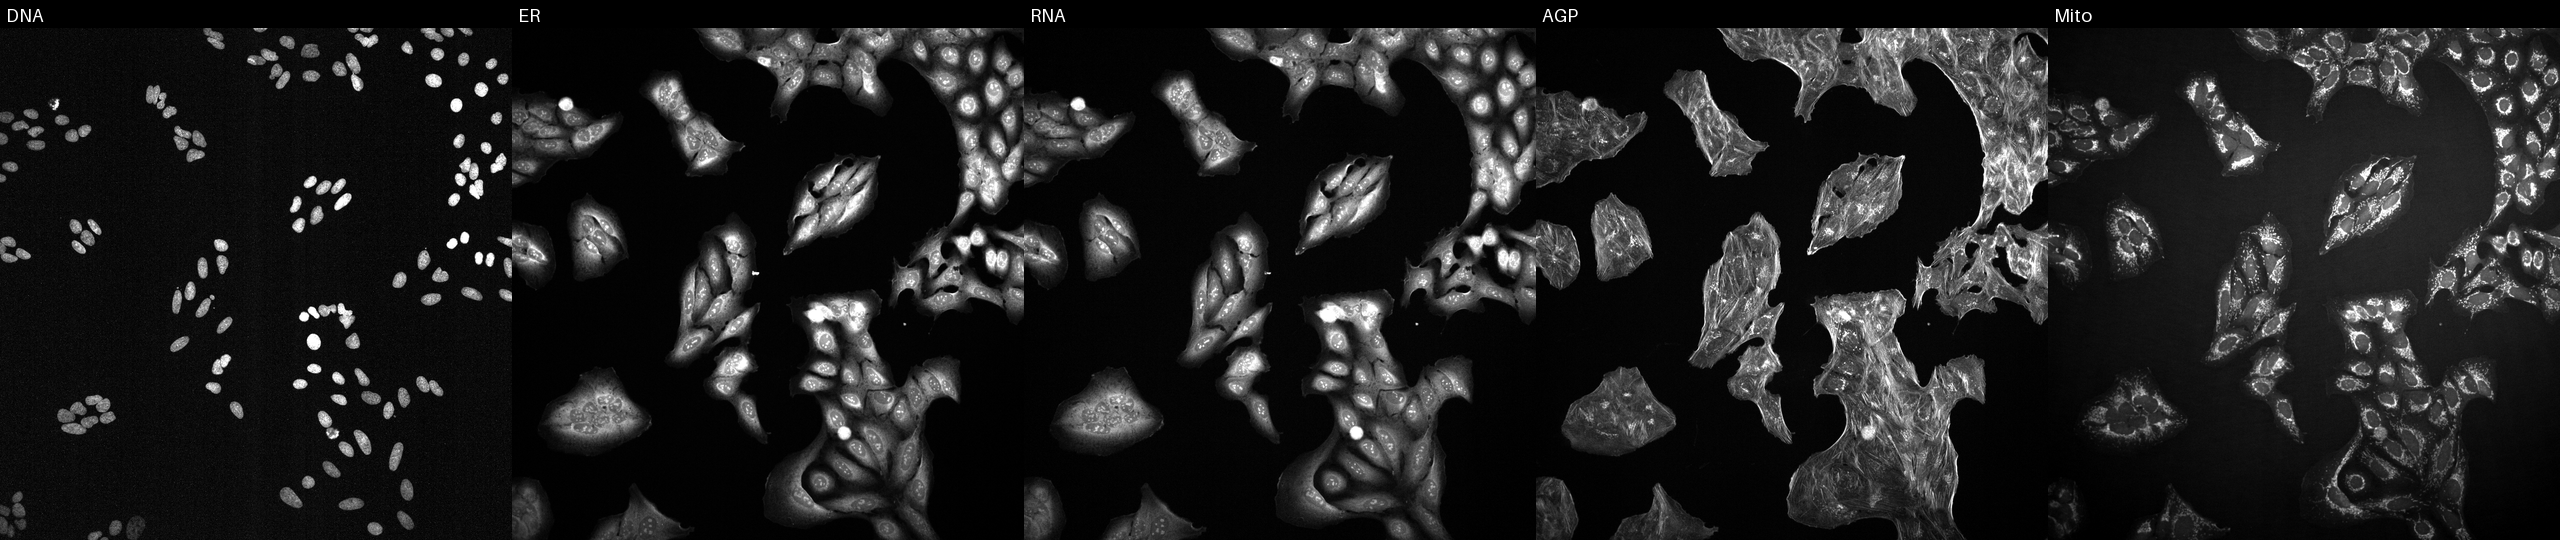
From left to right: DNA, ER, RNA, AGP, and Mito. U2OS osteosarcoma cells perturbed with a small-molecule compound (InChIKey DHMTURDWPRKSOA-UHFFFAOYSA-N) [SMILES: NC(=O)N1CCC(CC(=O)N2CCC(C3c4ncc(Br)cc4CCc4cc(Cl)cc(Br)c43)CC2)CC1] (JUMP id JCP2022_015955). Cell Painting assay, JUMP-CP dataset. Source 2, plate 1053599503, well N08.